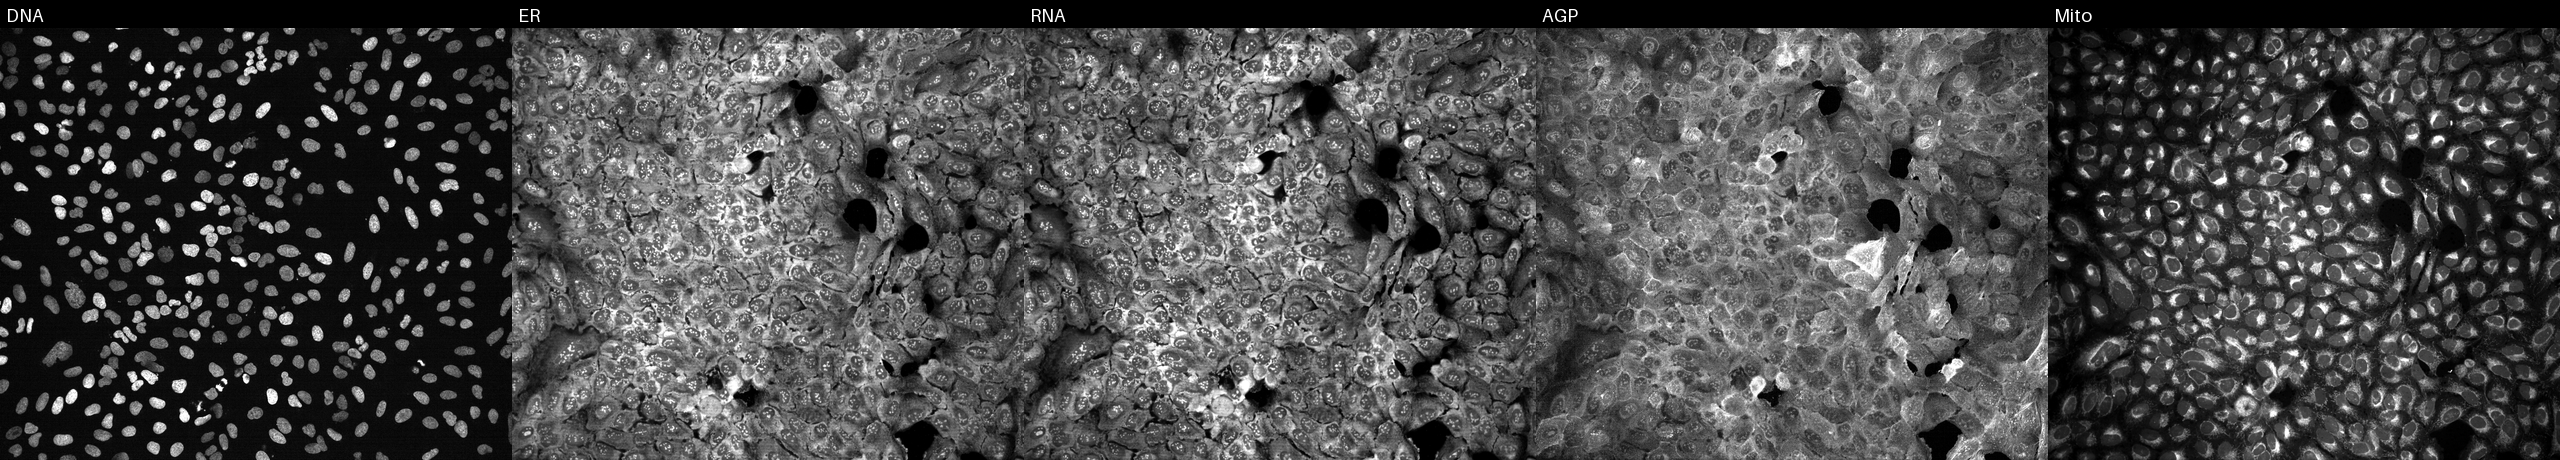
Five-channel Cell Painting image of U2OS cells CRISPR-edited to disrupt RNASE8. Channels (left→right): DNA (nuclei); ER (endoplasmic reticulum); RNA (nucleoli and cytoplasmic RNA); AGP (actin cytoskeleton, Golgi, and plasma membrane); Mito (mitochondria). Source 13, plate CP-CC9-R2-02, well G19.